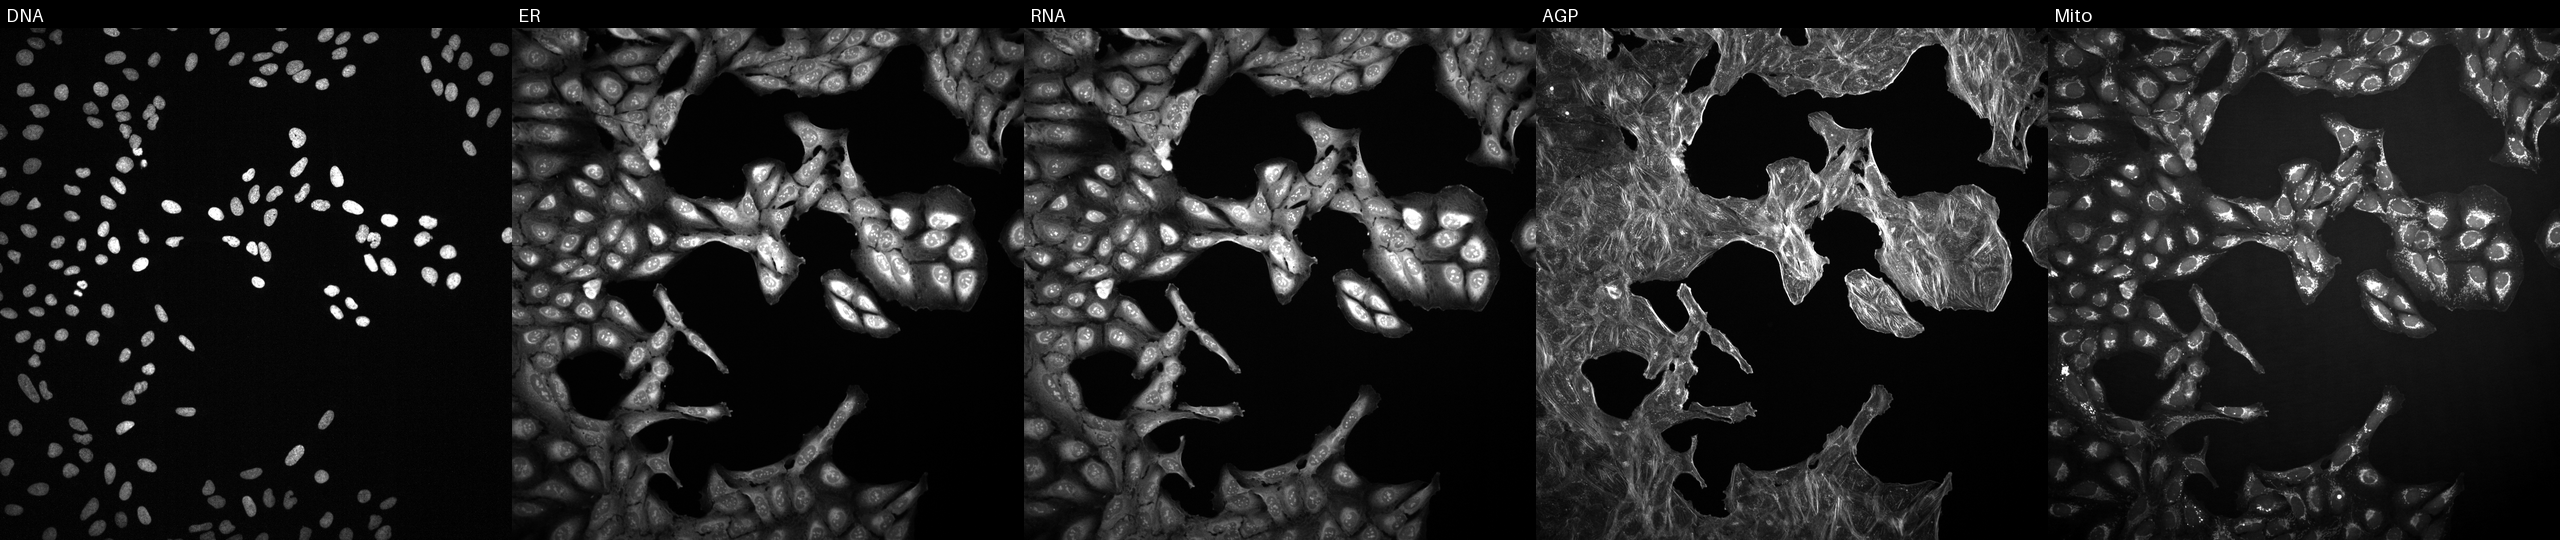
JUMP Cell Painting — TARGET2 plate. U2OS cells perturbed with a small-molecule compound (InChIKey PYNXFZCZUAOOQC-UHFFFAOYSA-N) (JUMP id JCP2022_071811). Channels (left→right): DNA (nuclei); ER (endoplasmic reticulum); RNA (nucleoli and cytoplasmic RNA); AGP (actin cytoskeleton, Golgi, and plasma membrane); Mito (mitochondria).